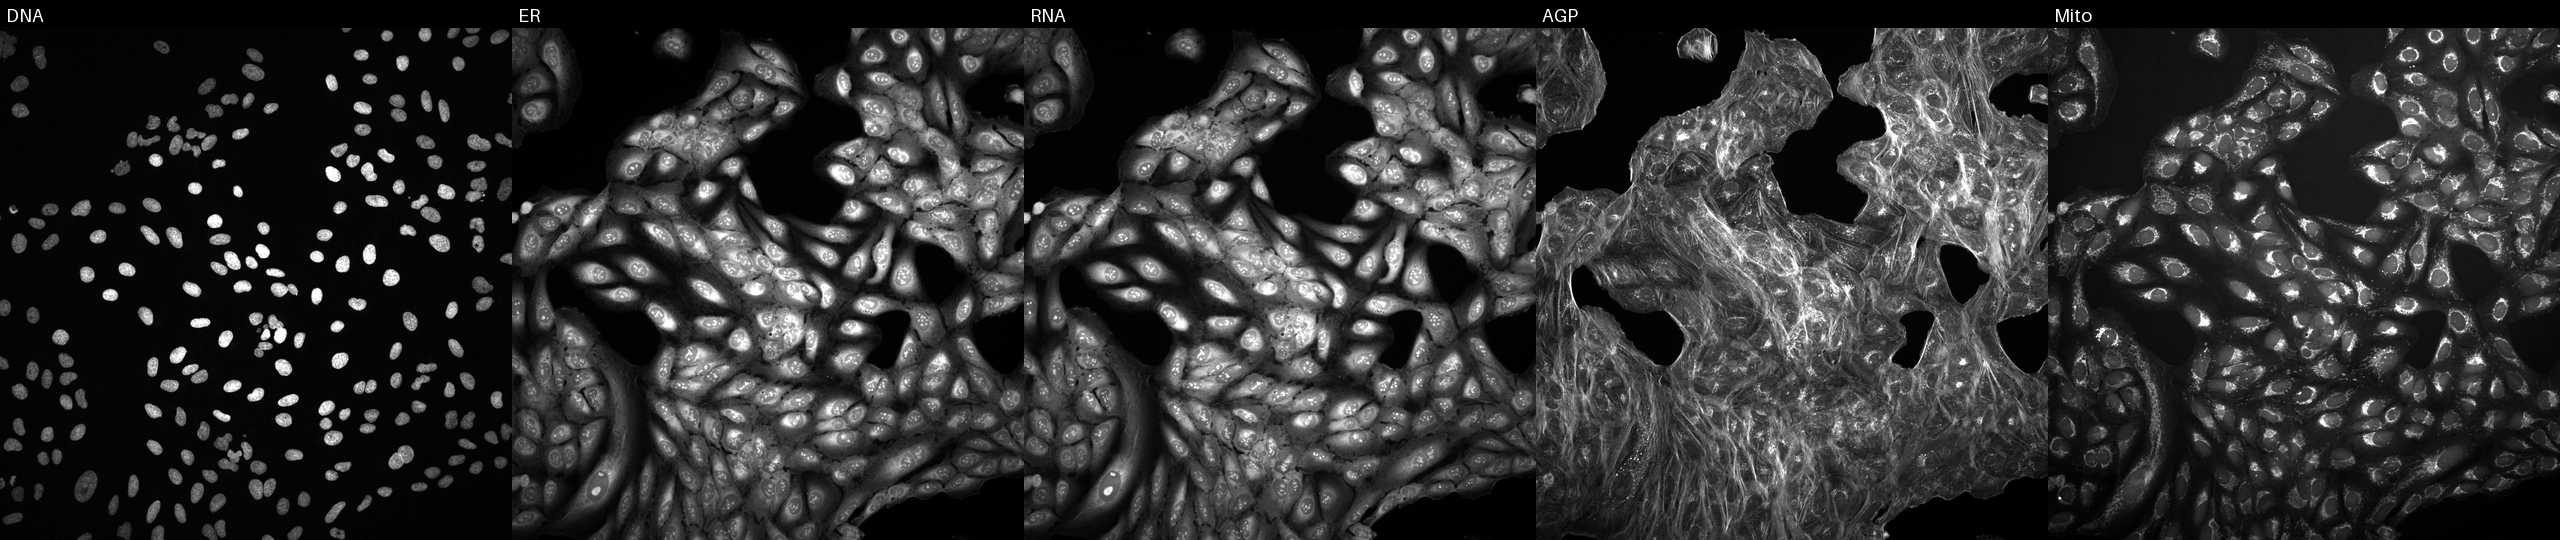
Panels show, left to right, Hoechst 33342, concanavalin A, SYTO 14, phalloidin and WGA, MitoTracker. U2OS osteosarcoma cells treated with a small-molecule compound [SMILES: Cc1c[nH]c(-c2ccccc2C(C)C)nc1=NCc1ccc(-n2ccnn2)cc1]. Cell Painting assay, JUMP-CP dataset.